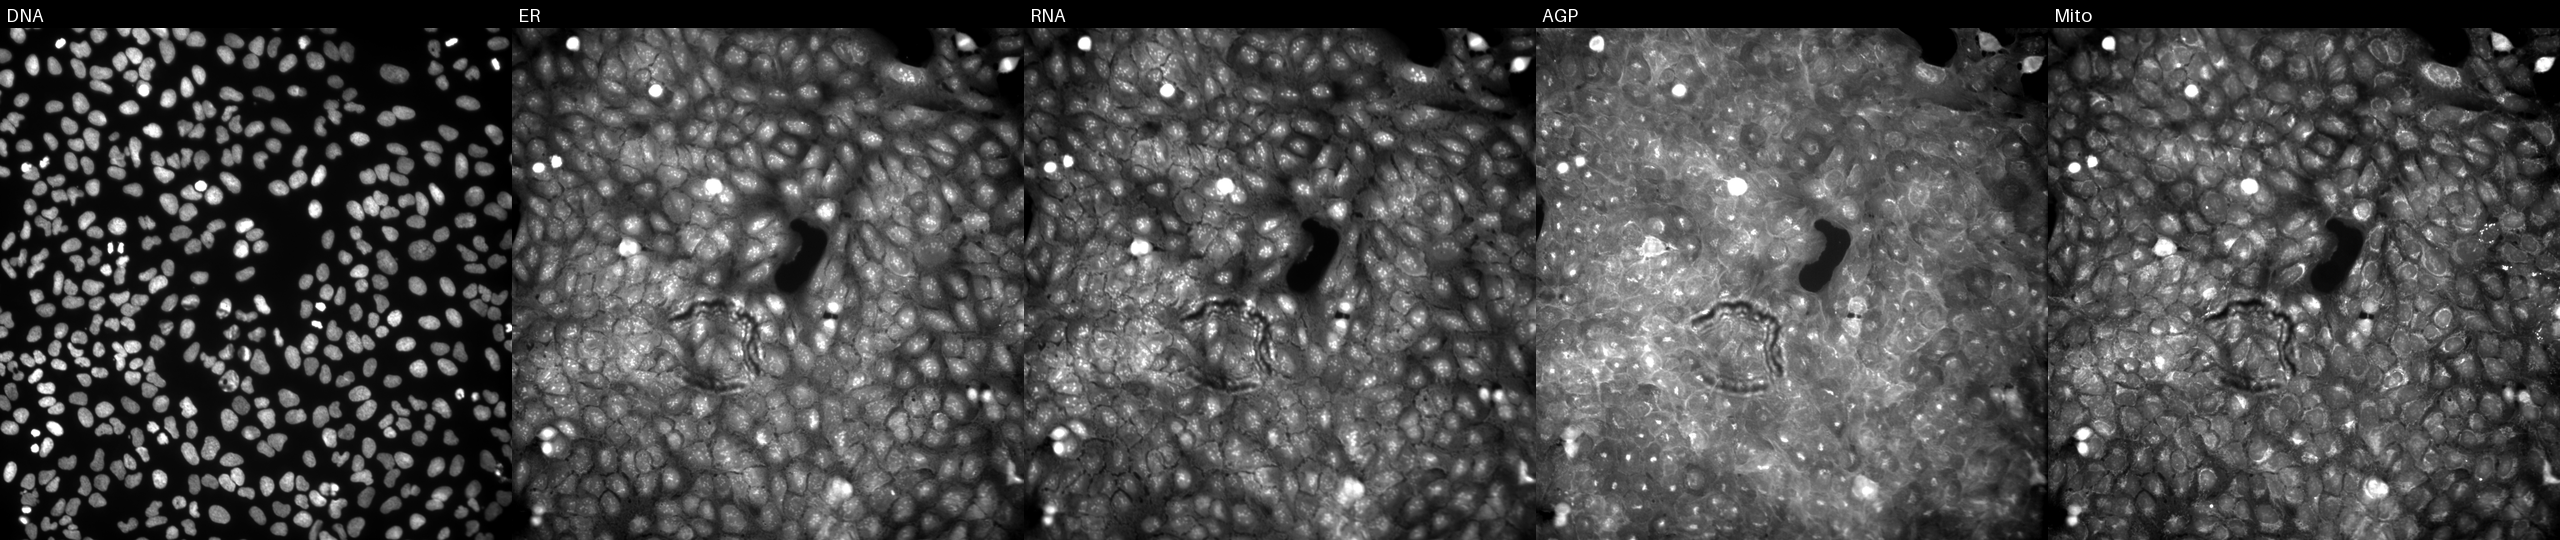
High-content fluorescence microscopy (Cell Painting). Cell line: U2OS. Perturbation: exposed to a small-molecule compound (InChIKey SOBQACHTACGHKY-UHFFFAOYSA-N) (JUMP id JCP2022_084507). From left to right: DNA (nuclei); ER (endoplasmic reticulum); RNA (nucleoli and cytoplasmic RNA); AGP (actin cytoskeleton, Golgi, and plasma membrane); Mito (mitochondria). Source 9, plate GR00003381, well T35.